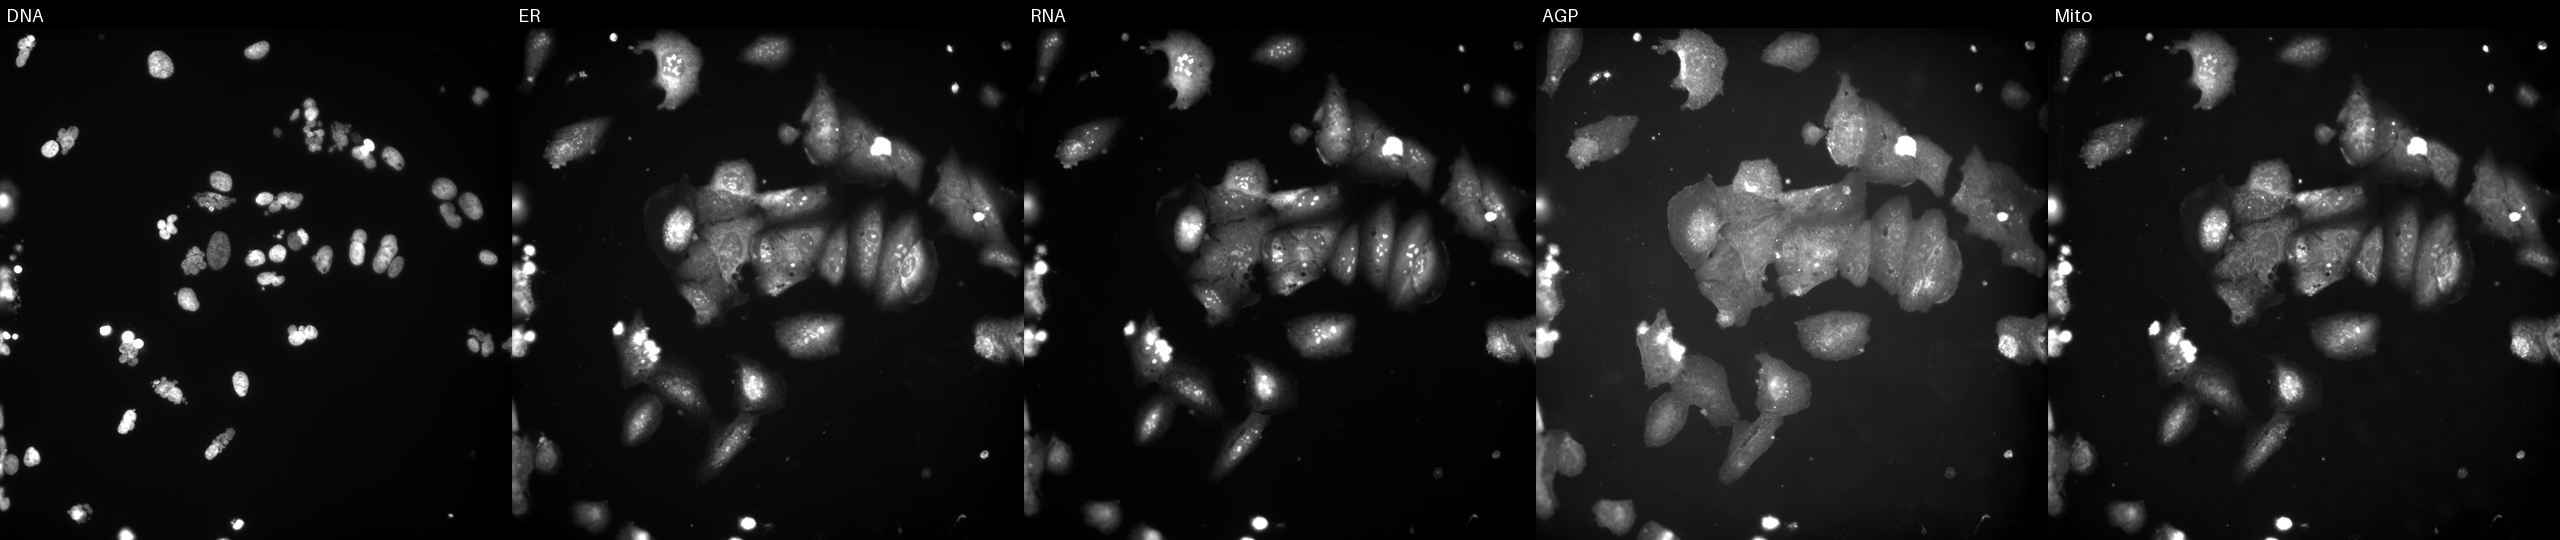
Channels (left→right): DNA, ER, RNA, AGP, and Mito. U2OS osteosarcoma cells treated with a small-molecule compound (InChIKey UPGFKJOUVXACSA-UHFFFAOYSA-N). Cell Painting assay, JUMP-CP dataset. Source 9, plate GR00003382, well AB07.